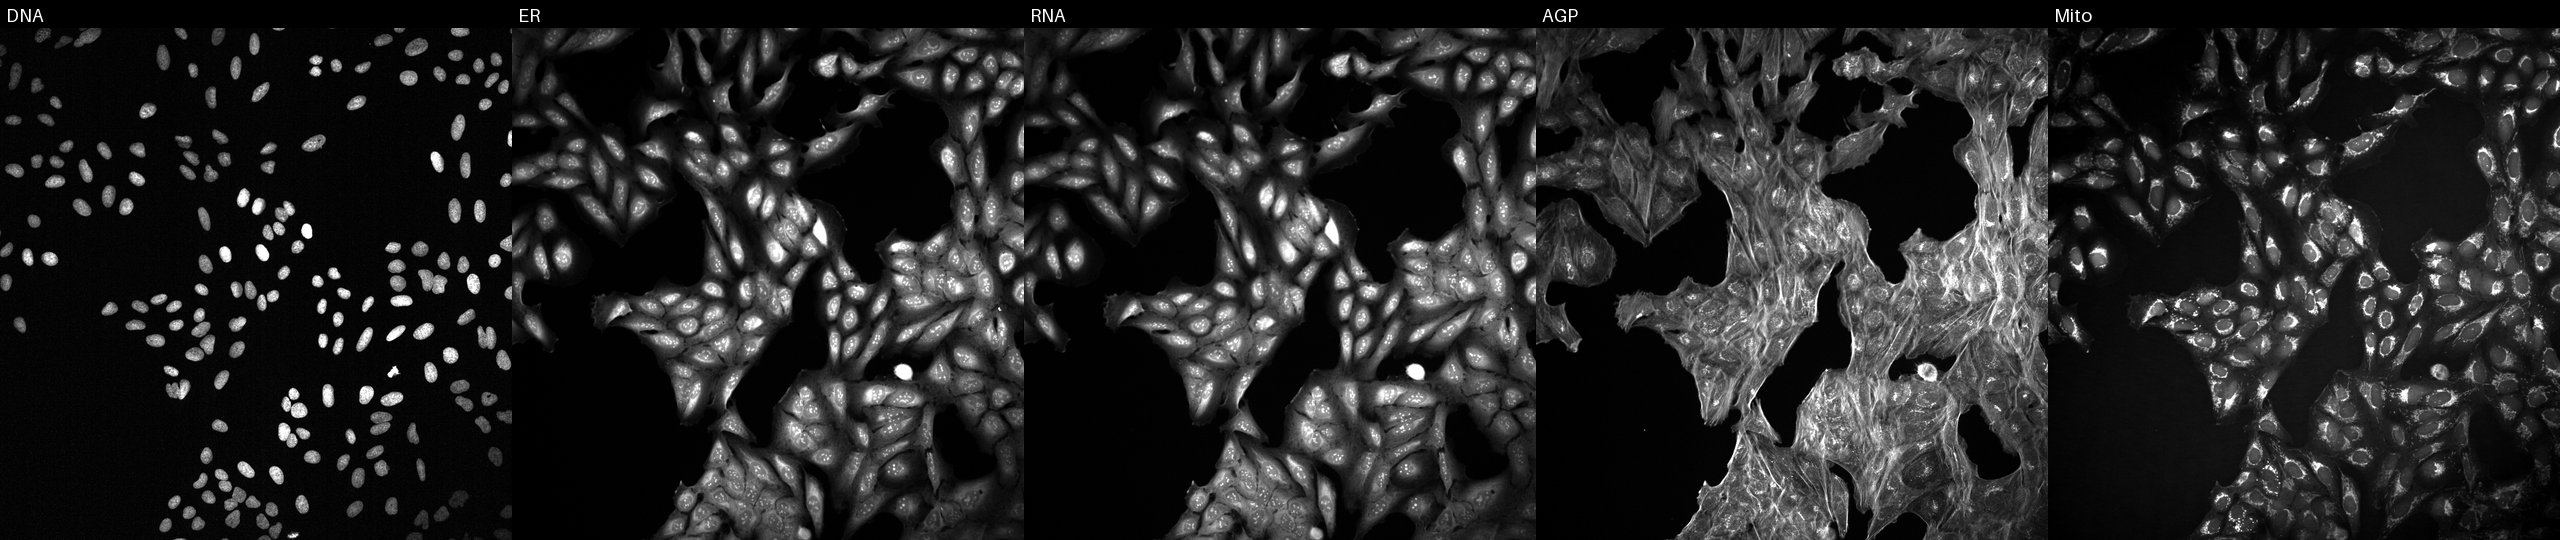
The five panels, left to right, show Hoechst 33342, concanavalin A, SYTO 14, phalloidin and WGA, MitoTracker. U2OS osteosarcoma cells perturbed with a small-molecule compound (InChIKey CJZAQVWHHITDTI-UHFFFAOYSA-N). Cell Painting assay, JUMP-CP dataset.